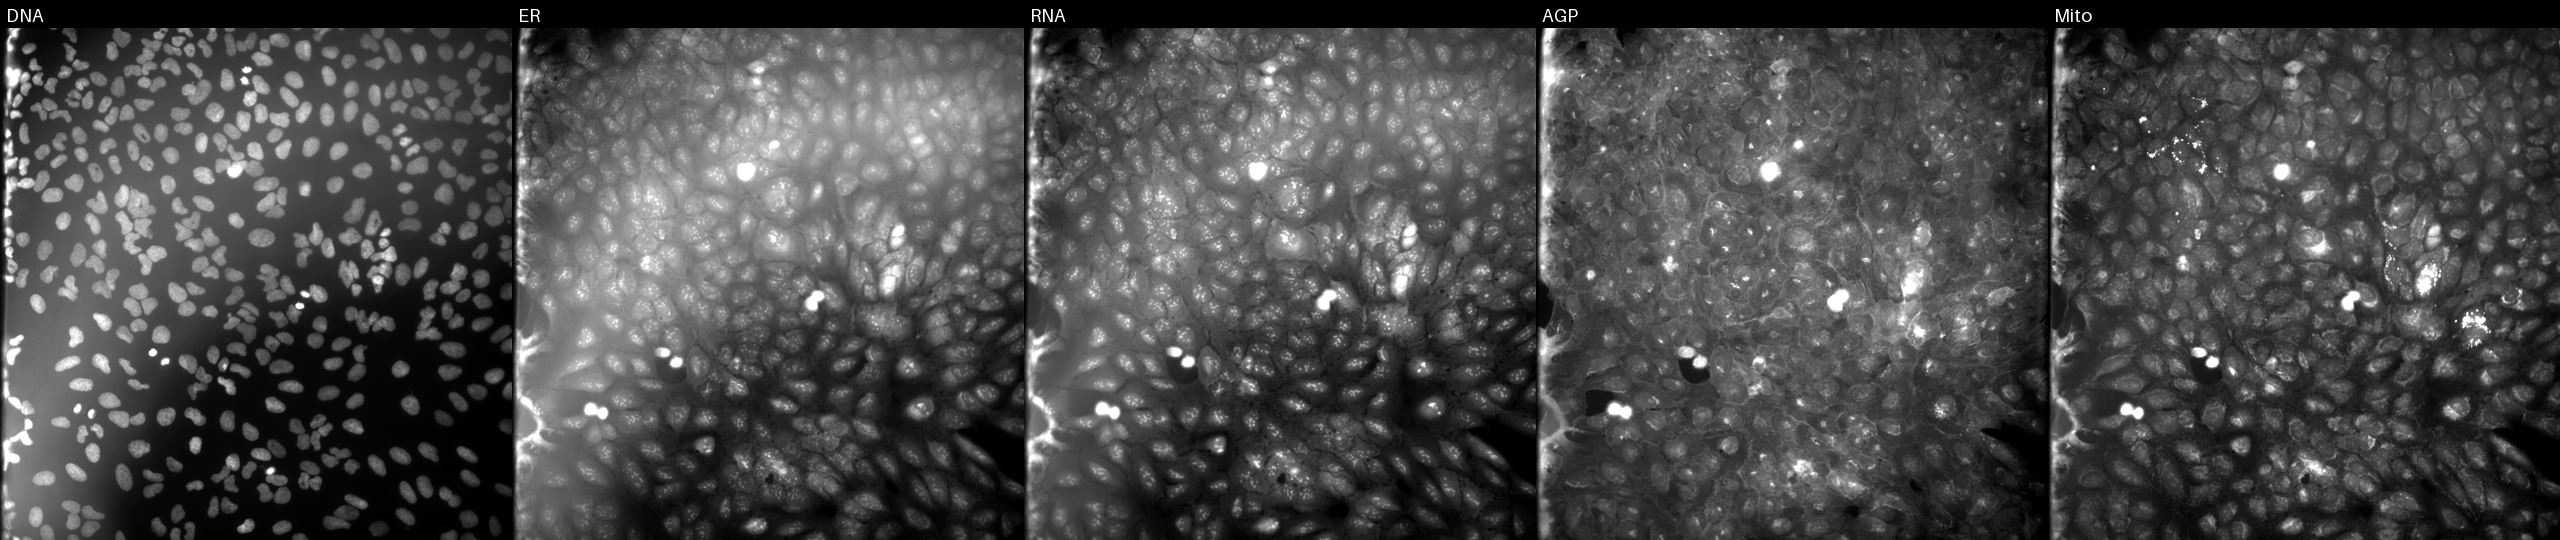
The five panels, left to right, show Hoechst 33342, concanavalin A, SYTO 14, phalloidin and WGA, MitoTracker. U2OS osteosarcoma cells perturbed with a small-molecule compound [SMILES: O=[N+]([O-])c1c[nH]c(=Nc2cccc(O)c2)c([N+](=O)[O-])c1]. Cell Painting assay, JUMP-CP dataset.